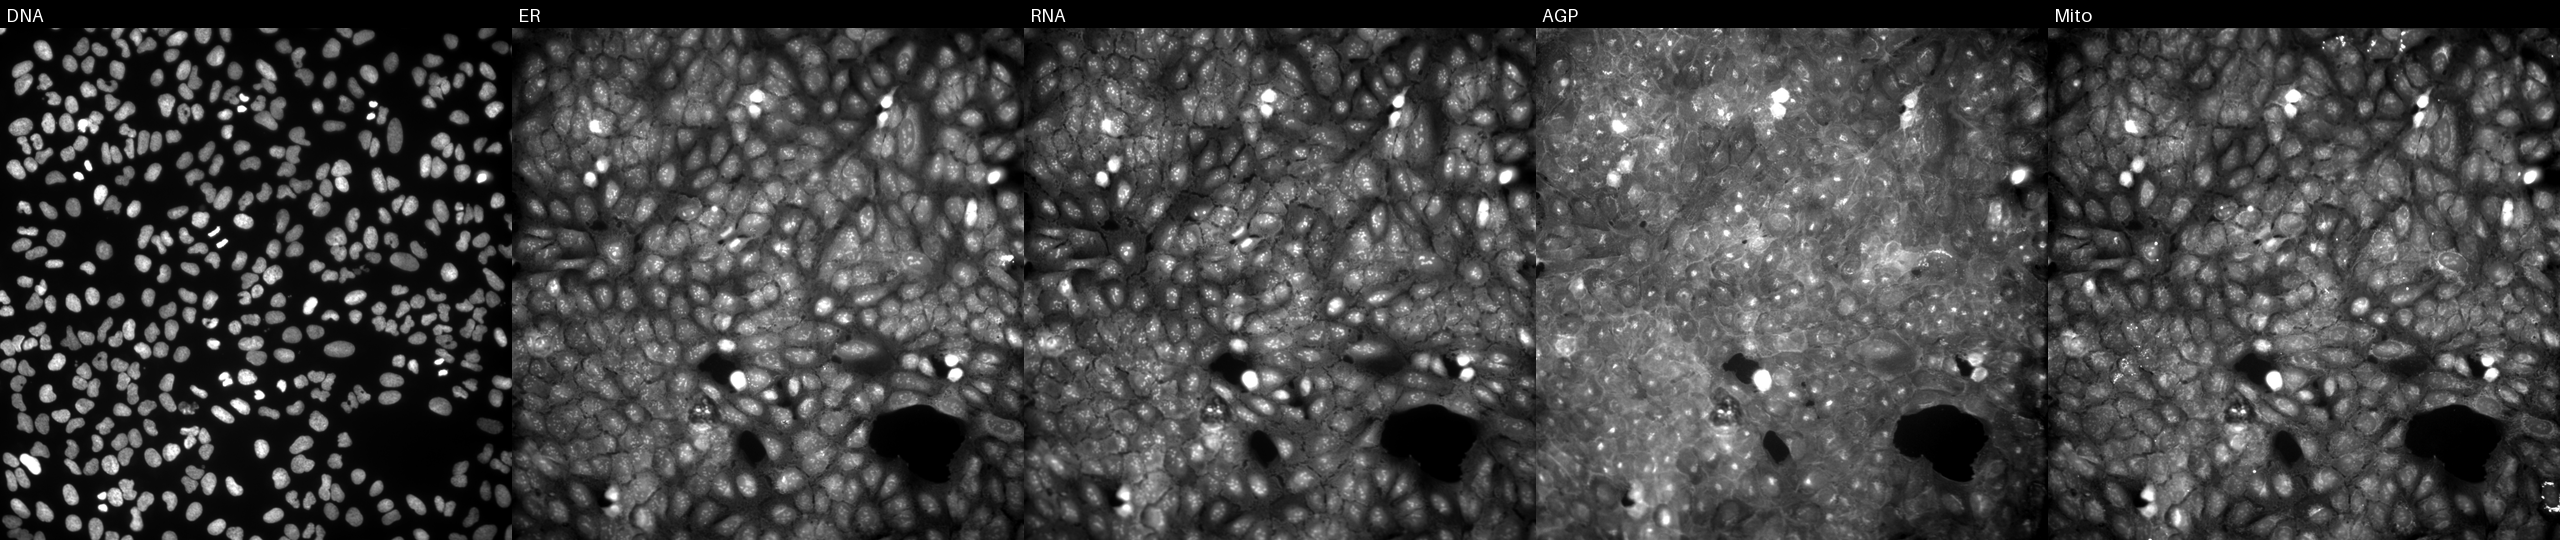
High-content fluorescence microscopy (Cell Painting). Cell line: U2OS. Perturbation: treated with DMSO vehicle only (negative control). Channels (left→right): DNA, ER, RNA, AGP, and Mito. Source 9, plate GR00003382, well V26.